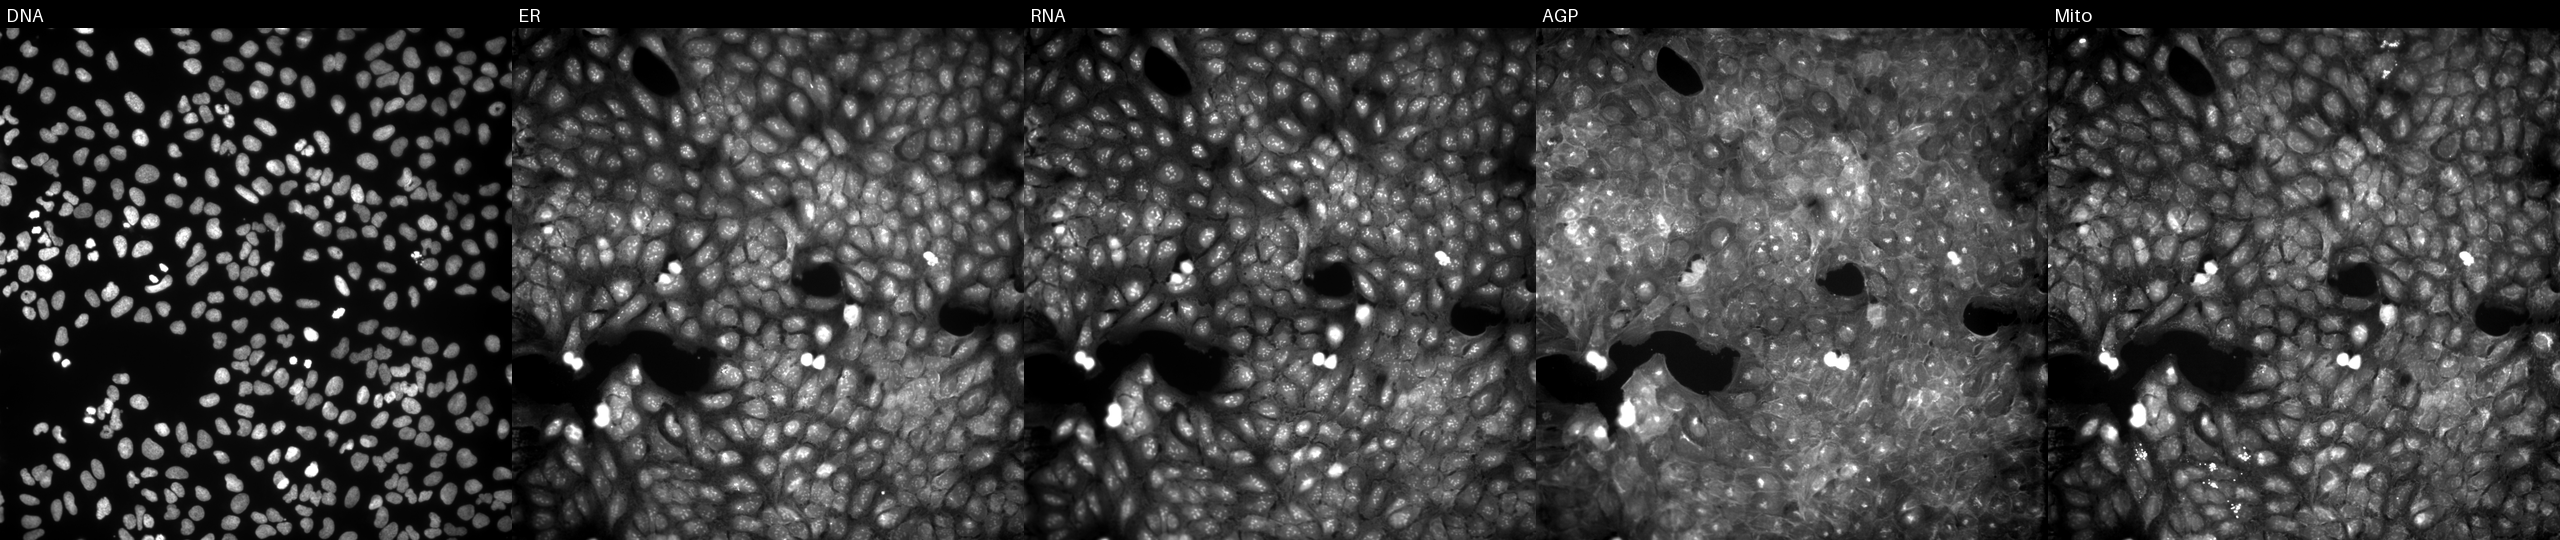
This image strip shows the five Cell Painting channels for a single field of U2OS cells perturbed with a small-molecule compound (InChIKey PROXTNAOTPKFFY-UHFFFAOYSA-N). Channels (left→right): DNA (nuclei); ER (endoplasmic reticulum); RNA (nucleoli and cytoplasmic RNA); AGP (actin cytoskeleton, Golgi, and plasma membrane); Mito (mitochondria). Source 9, plate GR00003382, well Z16.